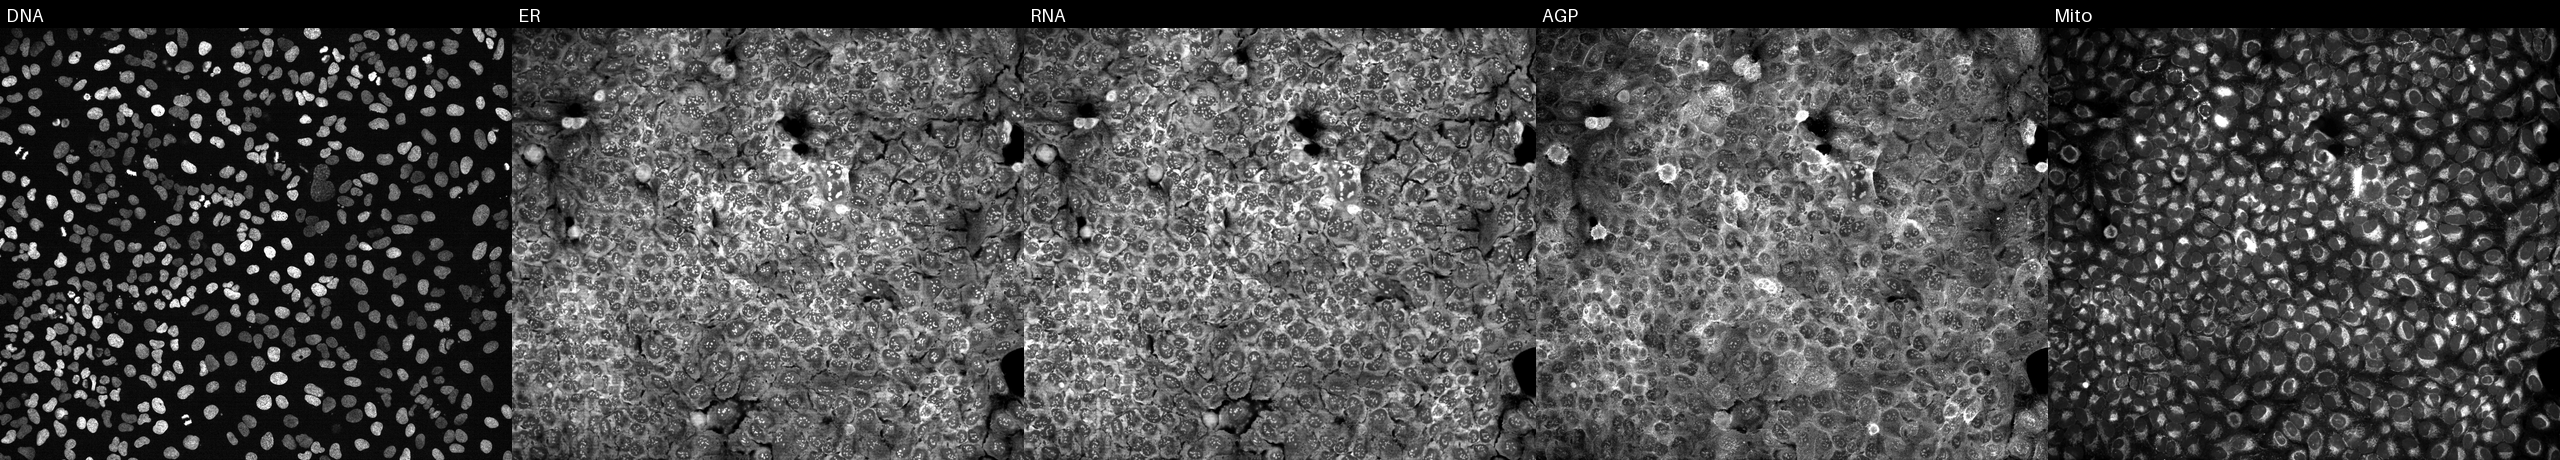
High-content fluorescence microscopy (Cell Painting). Cell line: U2OS. Perturbation: following CRISPR knockout of LAMTOR3 (JUMP id JCP2022_803774). Panels show, left to right, DNA (nuclei); ER (endoplasmic reticulum); RNA (nucleoli and cytoplasmic RNA); AGP (actin cytoskeleton, Golgi, and plasma membrane); Mito (mitochondria). Source 13, plate CP-CC9-R4-03, well H16.